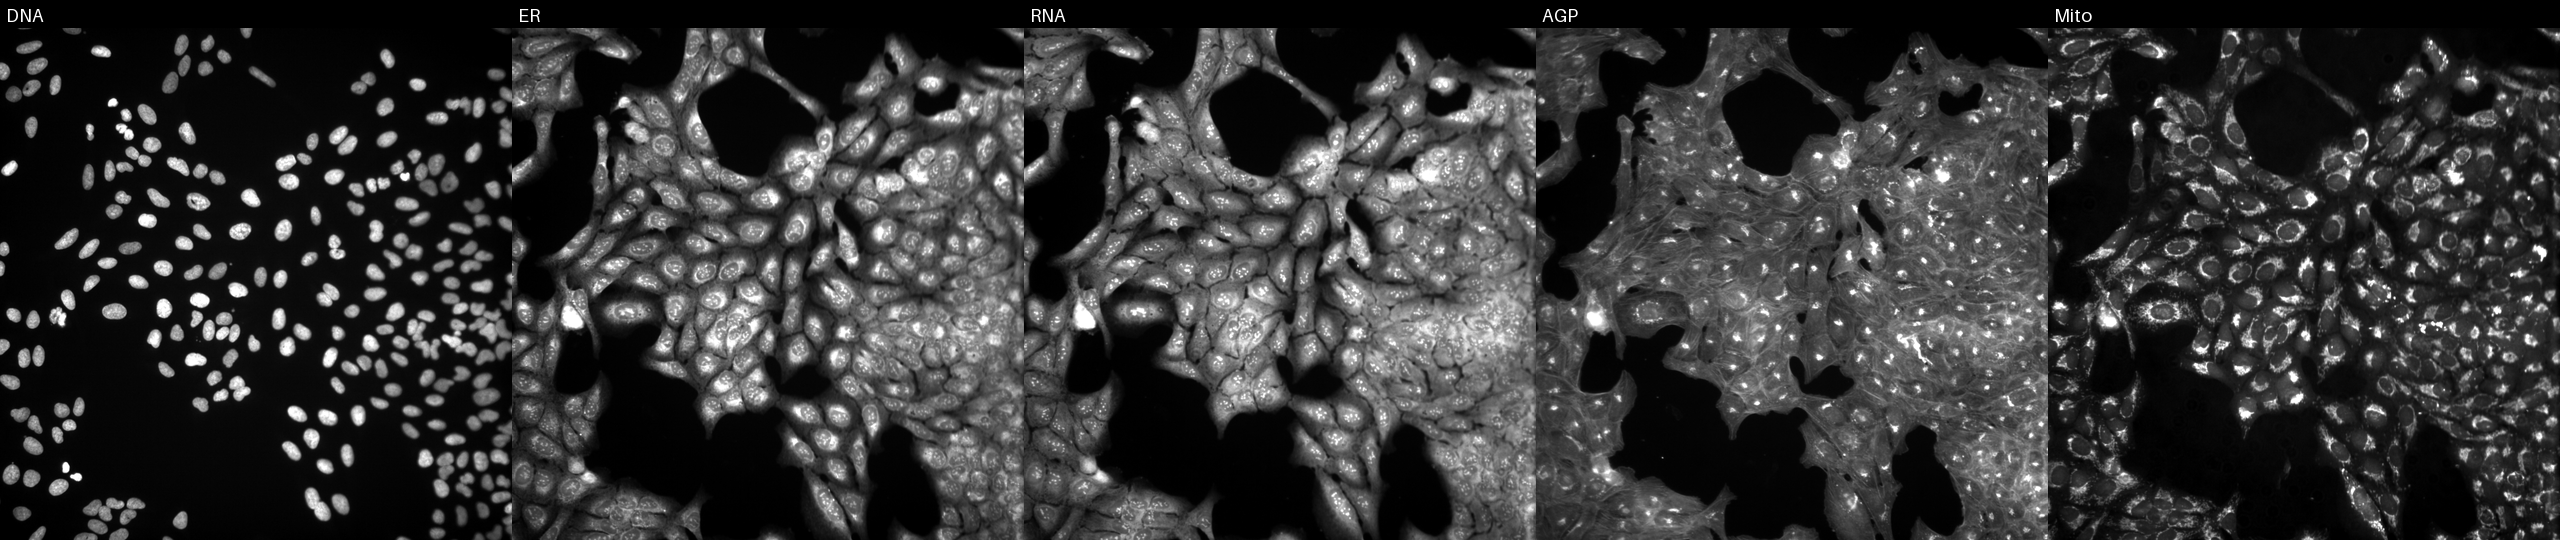
JUMP Cell Painting — TARGET2 plate. U2OS cells treated with a small-molecule compound (InChIKey BDNFQGRSKSQXRI-UHFFFAOYSA-N) [SMILES: c1ccc(C(OC2CCCN(CCc3ccc4c(c3)OCO4)C2)c2ccccc2)cc1]. From left to right: DNA (nuclei); ER (endoplasmic reticulum); RNA (nucleoli and cytoplasmic RNA); AGP (actin cytoskeleton, Golgi, and plasma membrane); Mito (mitochondria).